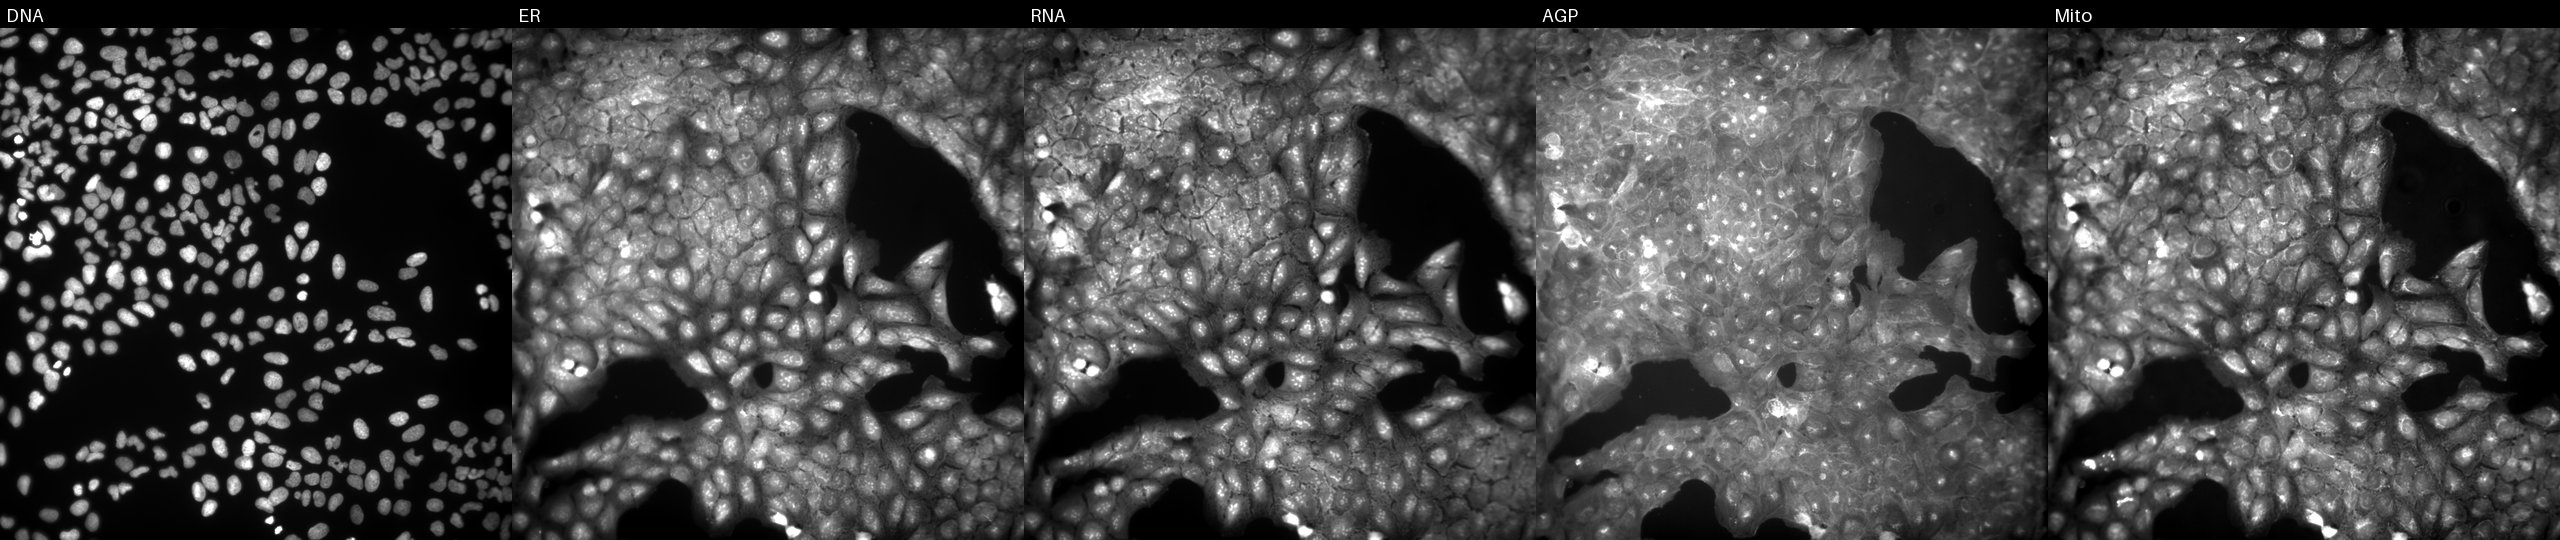
High-content fluorescence microscopy (Cell Painting). Cell line: U2OS. Perturbation: exposed to DMSO alone as a negative control. From left to right: DNA, ER, RNA, AGP, and Mito.